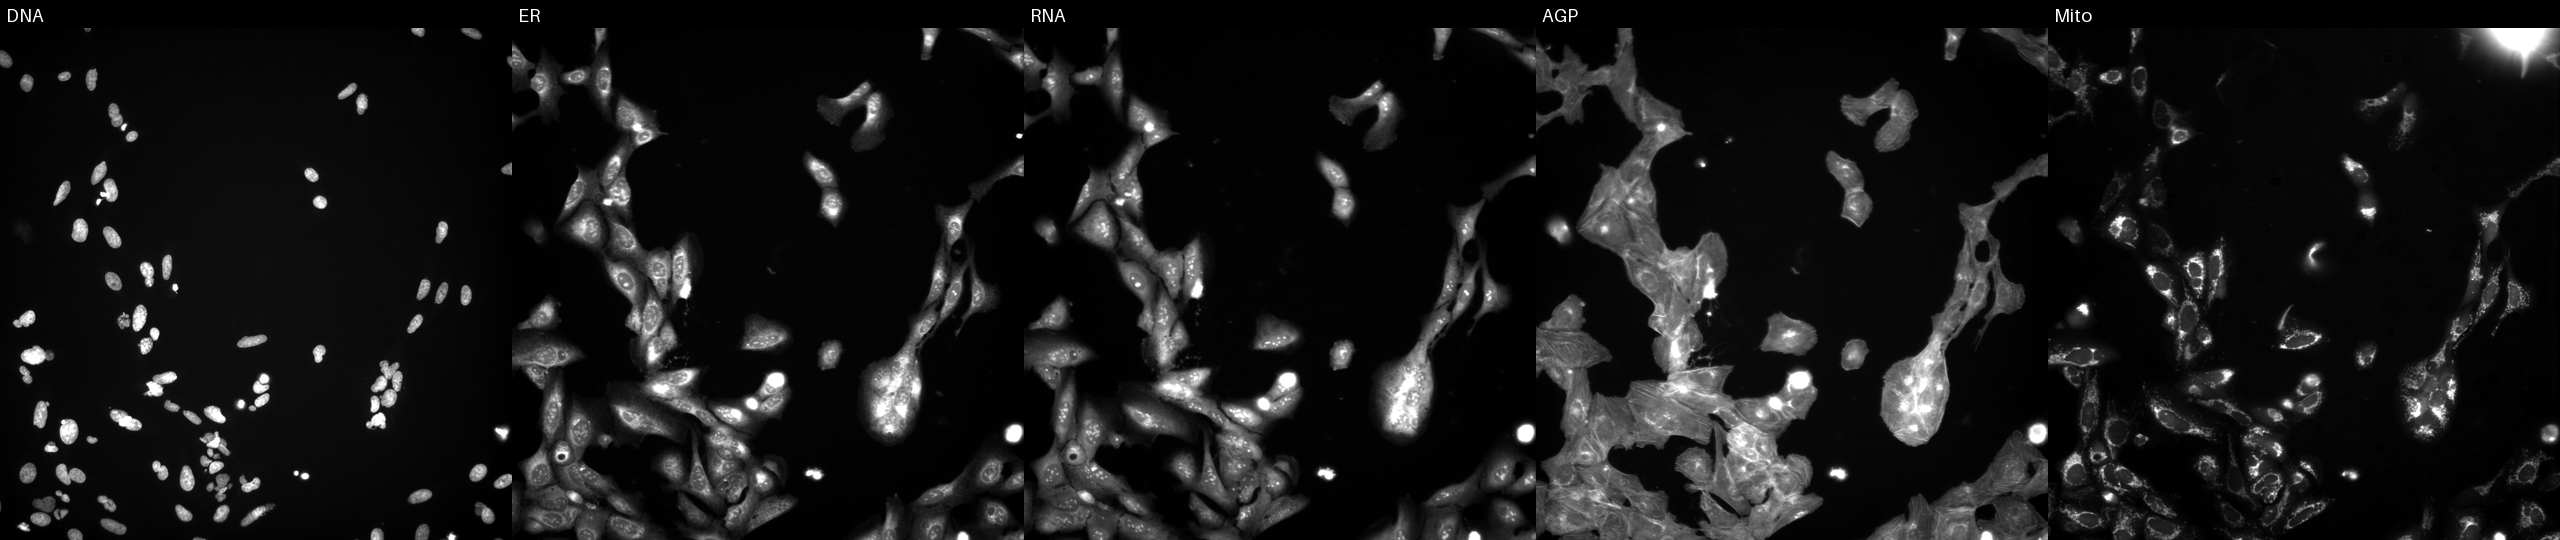
Panels show, left to right, DNA, ER, RNA, AGP, and Mito. U2OS osteosarcoma cells perturbed with a small-molecule compound (InChIKey HSTZMXCBWJGKHG-UHFFFAOYSA-N) (JUMP id JCP2022_032353). Cell Painting assay, JUMP-CP dataset.